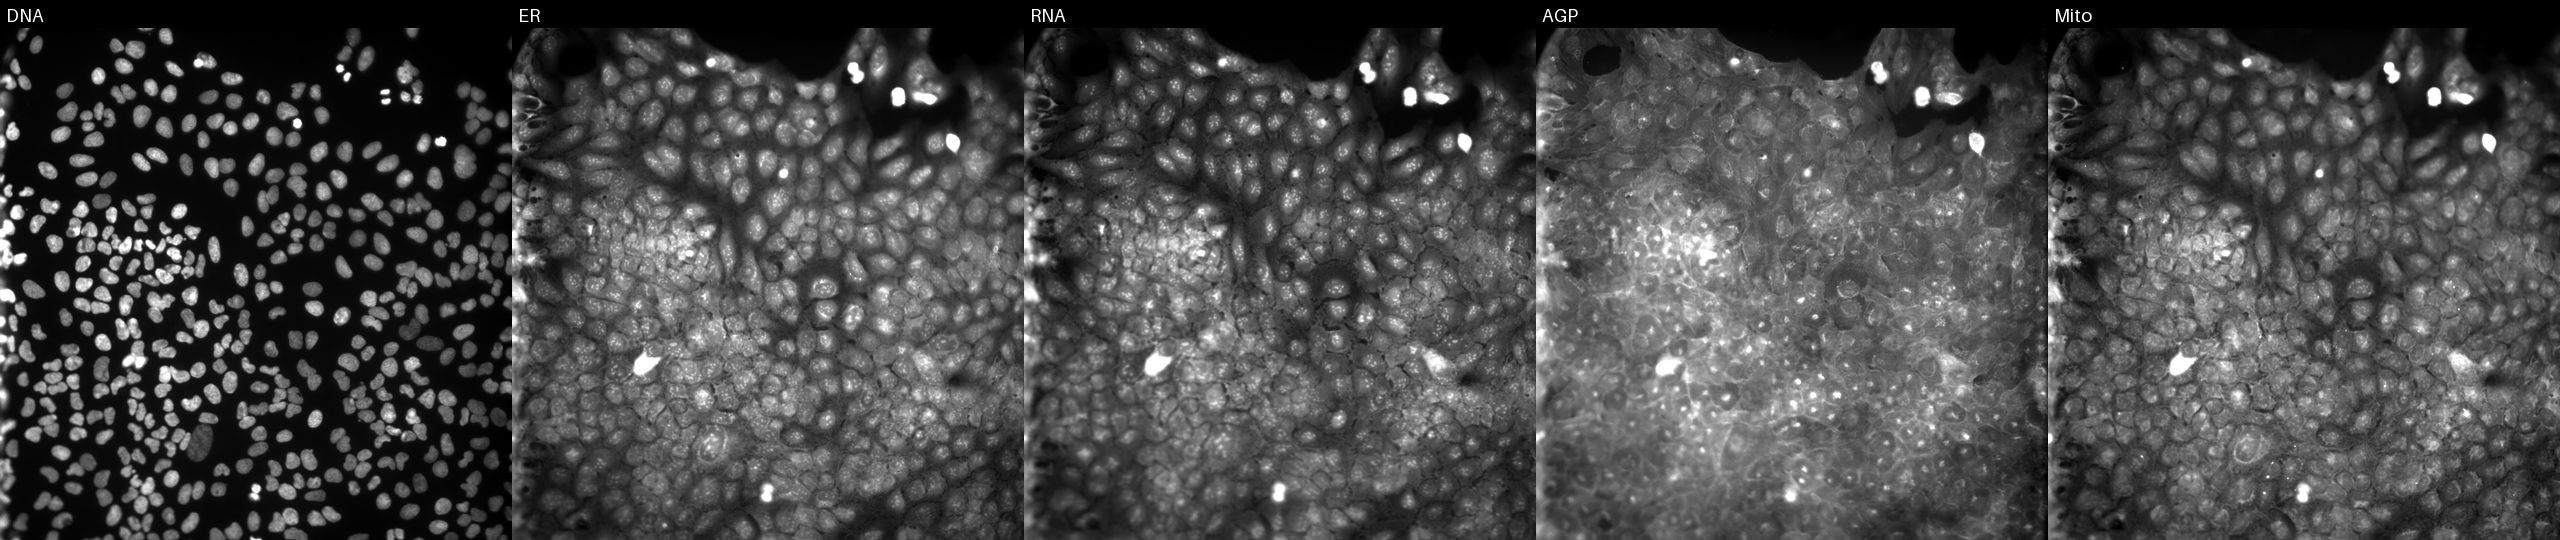
JUMP Cell Painting — COMPOUND plate. U2OS cells perturbed with a small-molecule compound (InChIKey HWKFJSRQQSFMRN-UHFFFAOYSA-N). The five panels, left to right, show Hoechst 33342, concanavalin A, SYTO 14, phalloidin and WGA, MitoTracker. Source 9, plate GR00003382, well AC06.